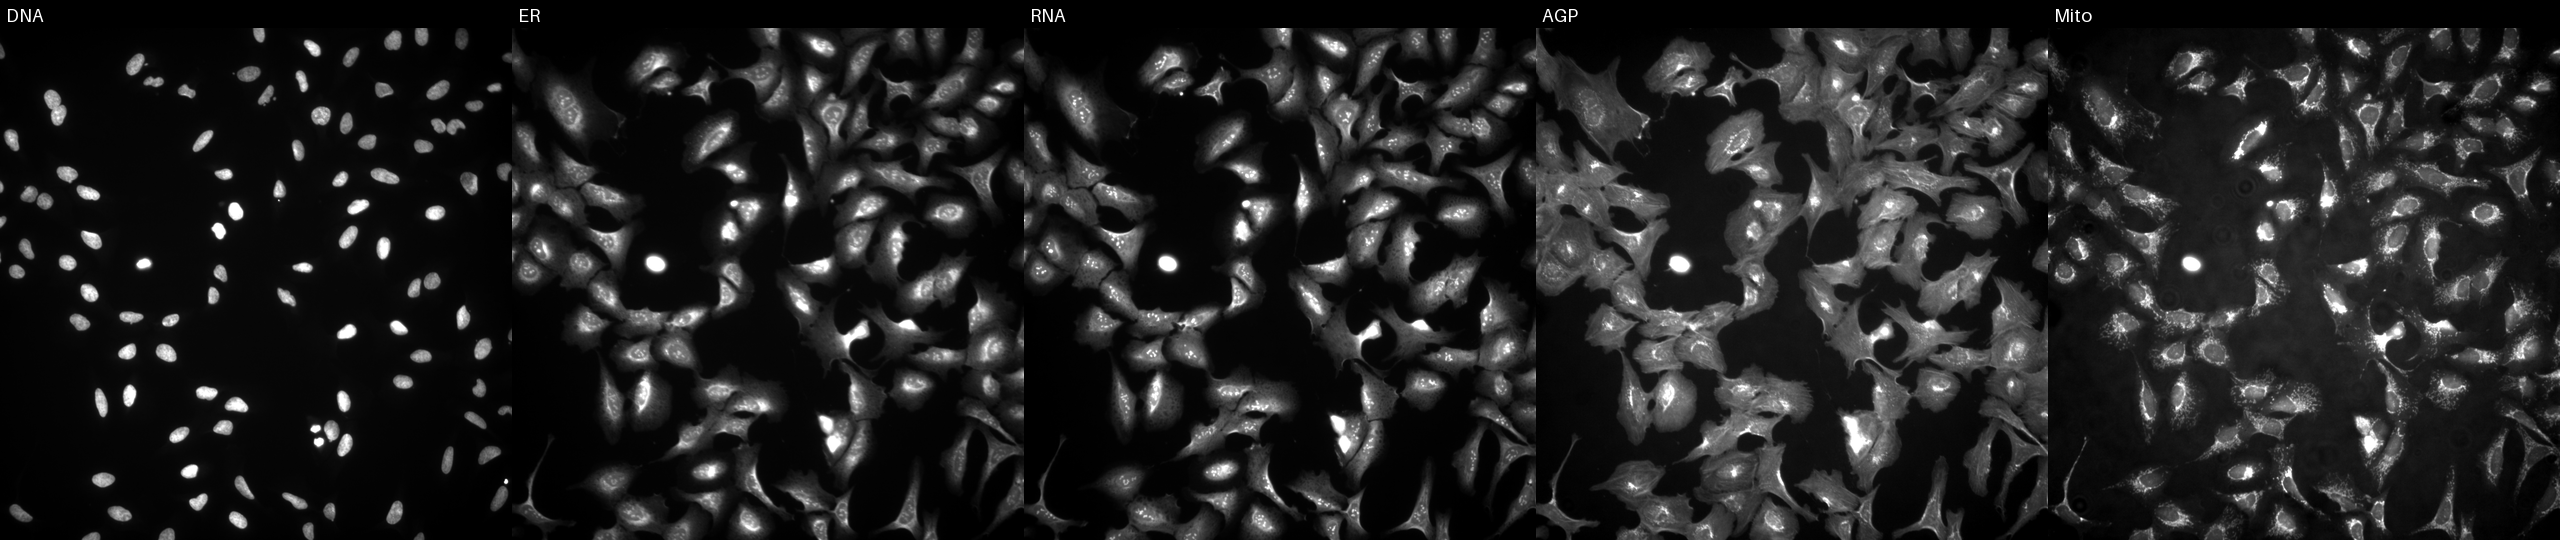
U2OS cells, Cell Painting assay, overexpressing TNFSF11 via ORF transduction (JUMP id JCP2022_901831). The five panels, left to right, show Hoechst 33342, concanavalin A, SYTO 14, phalloidin and WGA, MitoTracker. Each panel is percentile-stretched 16-bit fluorescence. Source 4, plate BR00123509, well K16.